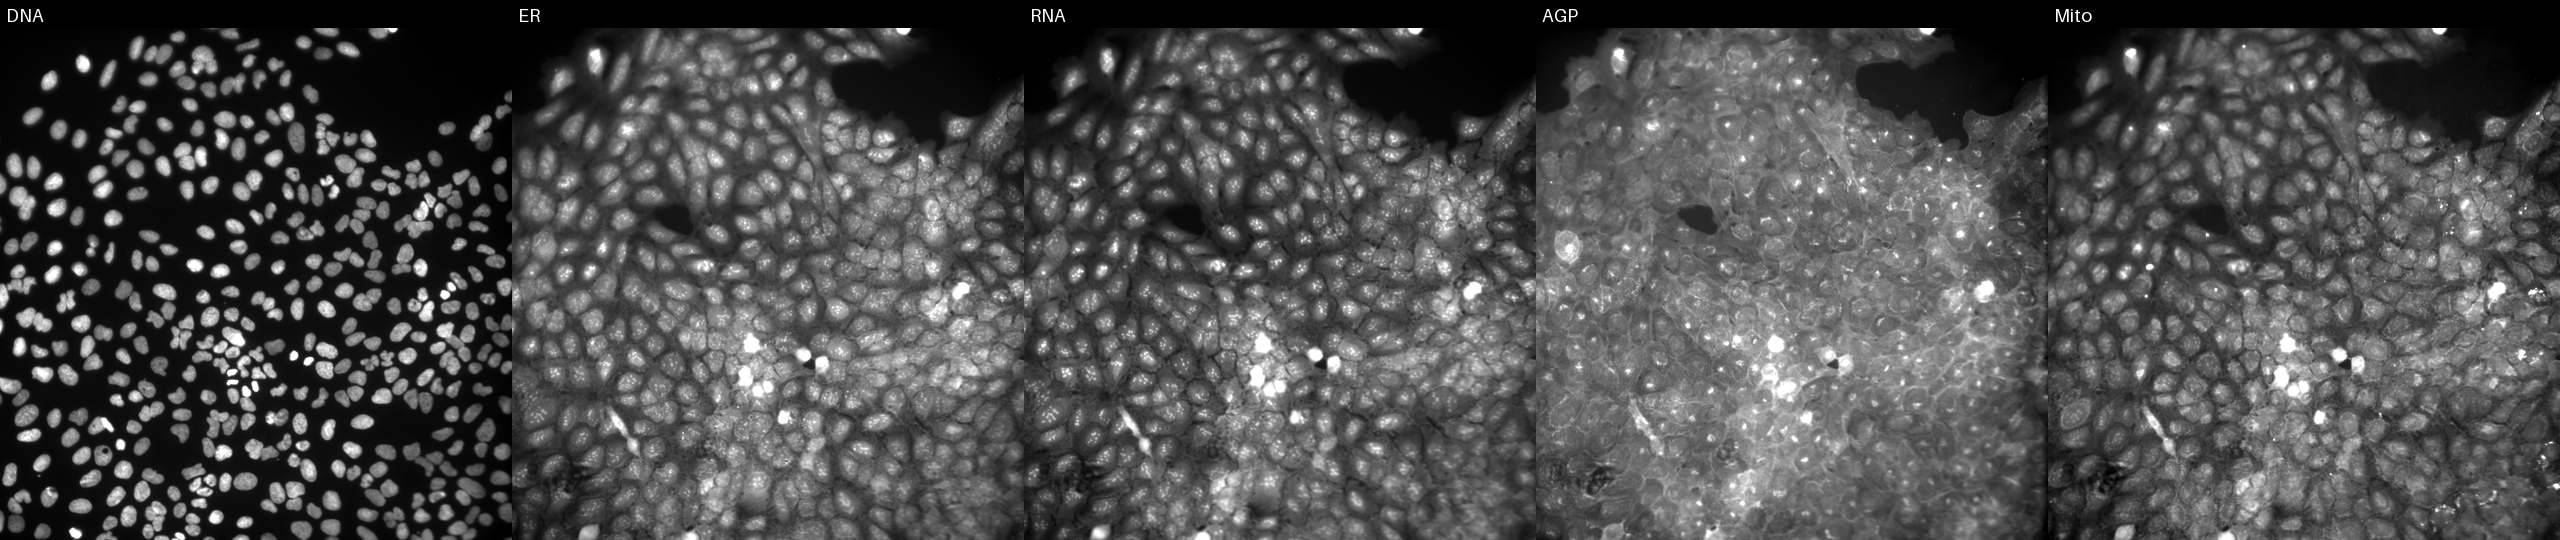
Channels (left→right): Hoechst 33342, concanavalin A, SYTO 14, phalloidin and WGA, MitoTracker. U2OS osteosarcoma cells treated with a small-molecule compound (InChIKey CKGXHHLGYUQVEN-UHFFFAOYSA-N). Cell Painting assay, JUMP-CP dataset.